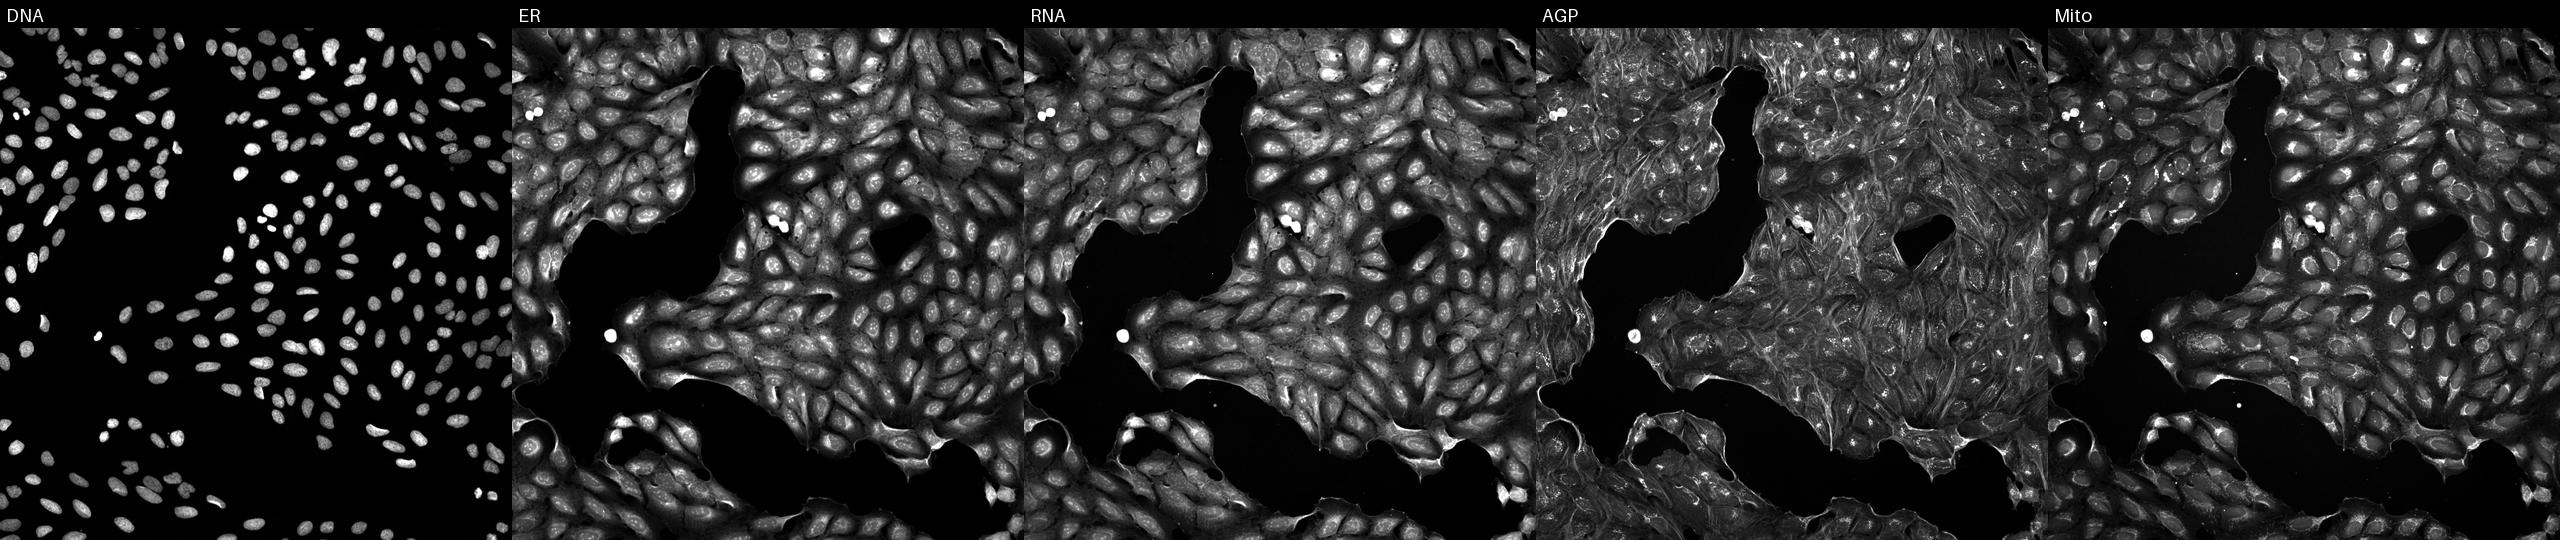
U2OS cells, Cell Painting assay, treated with a small-molecule compound (InChIKey YZQAIIKNNQXPBJ-UHFFFAOYSA-N) (JUMP id JCP2022_111908). Panels show, left to right, Hoechst 33342, concanavalin A, SYTO 14, phalloidin and WGA, MitoTracker. Each panel is percentile-stretched 16-bit fluorescence.